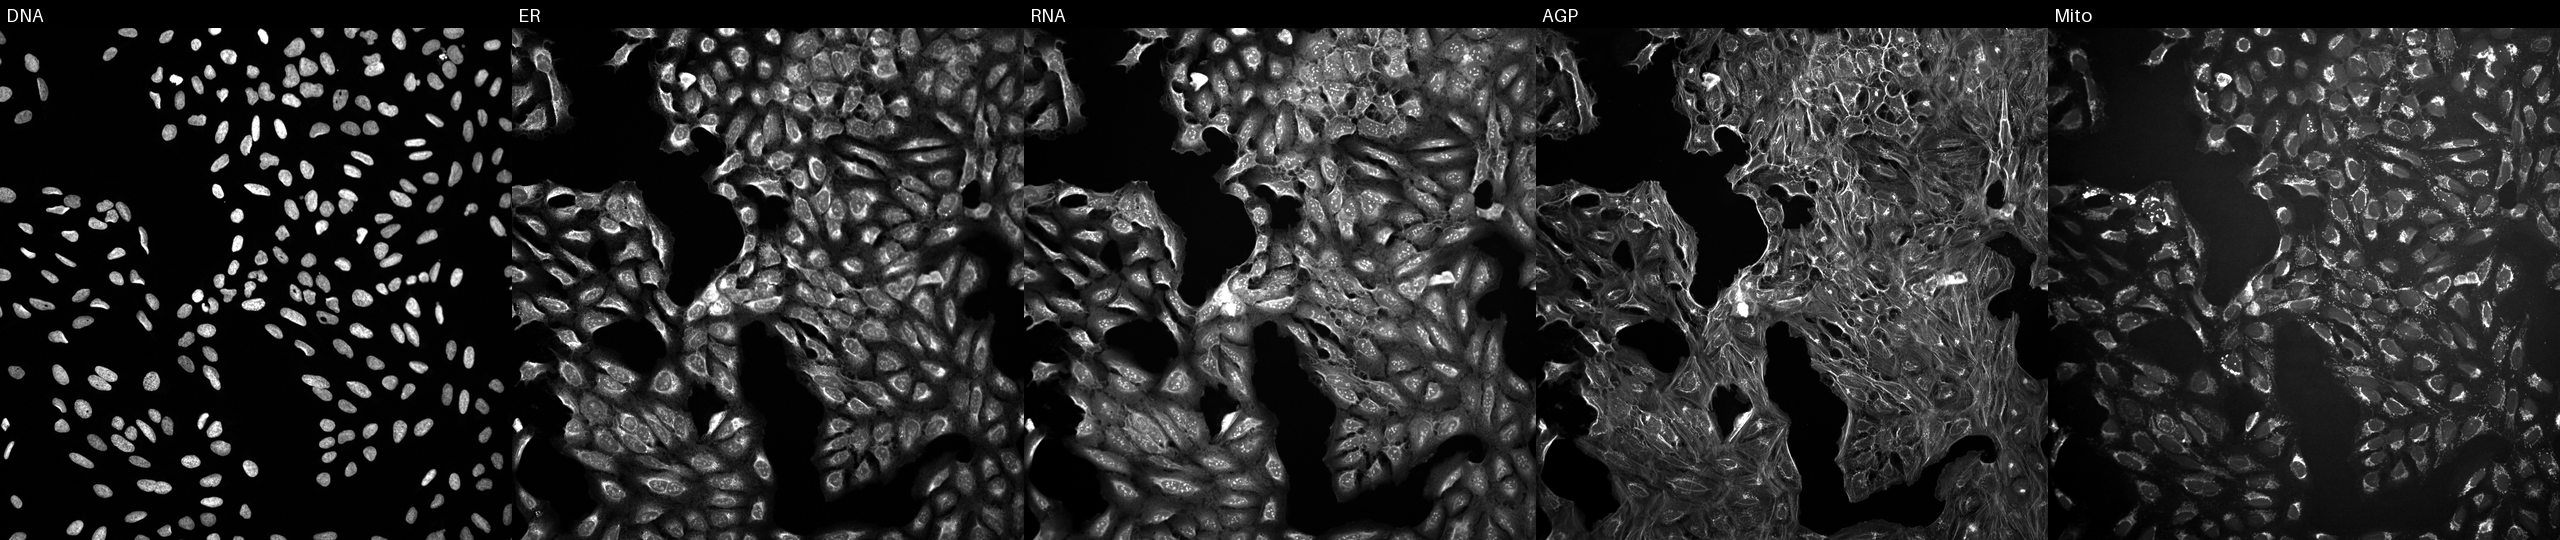
Five-channel Cell Painting image of U2OS cells treated with a small-molecule compound (InChIKey DPZPWUOHJIKABN-UHFFFAOYSA-N) [SMILES: FC(F)(F)c1nc(-c2cncc(C3CCCNC3)n2)no1] (JUMP id JCP2022_017504). From left to right: DNA, ER, RNA, AGP, and Mito. Source 10, plate Dest210531-152324, well K14.